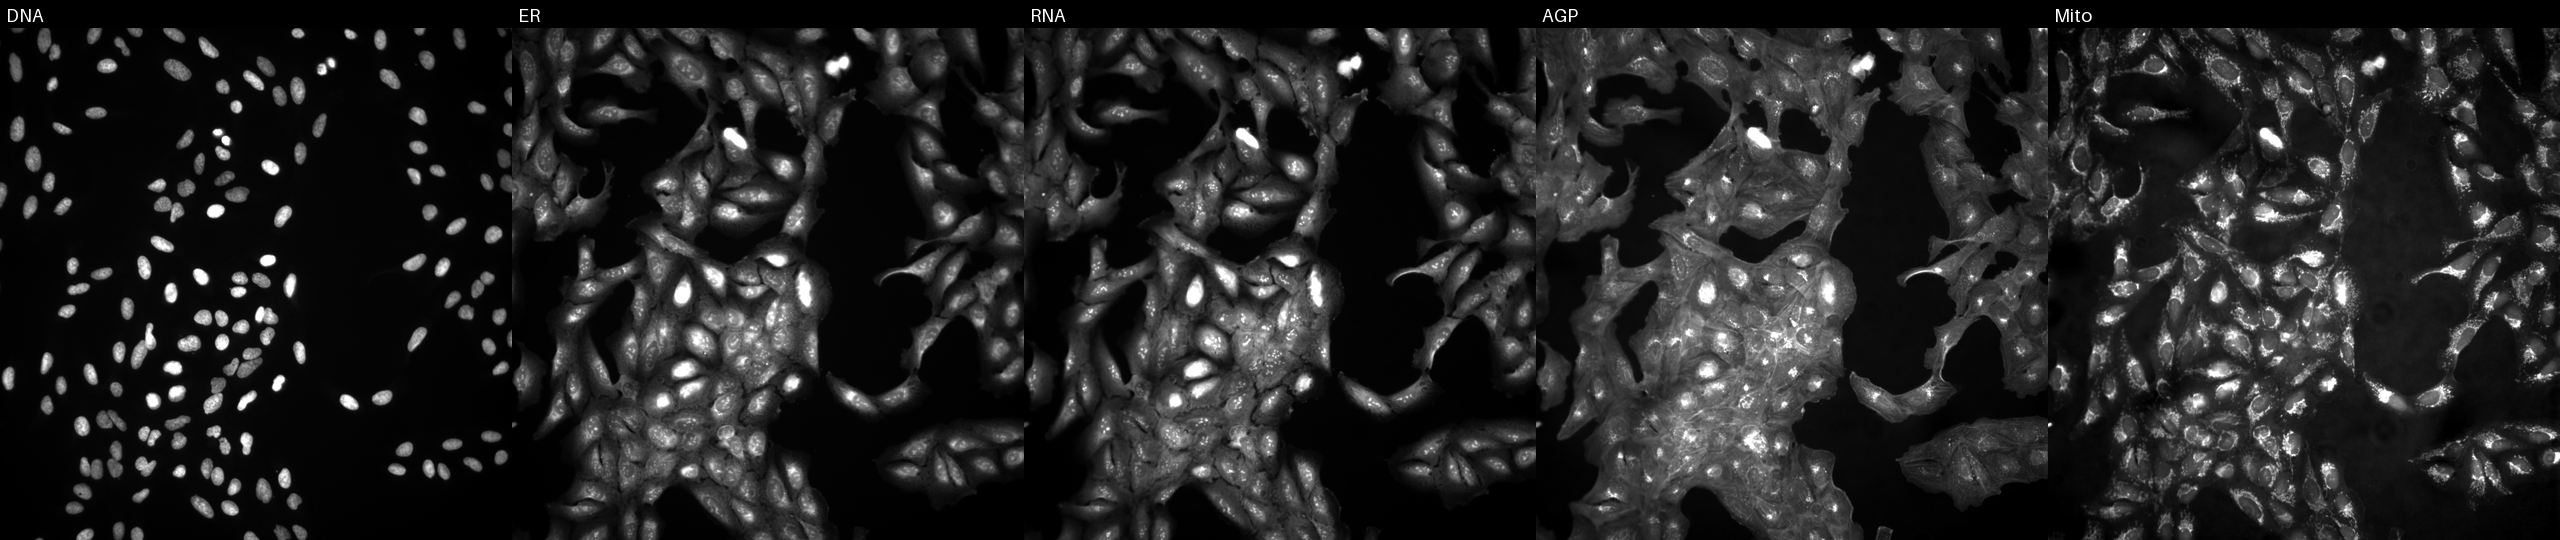
Channels (left→right): DNA, ER, RNA, AGP, and Mito. U2OS osteosarcoma cells in an empty control well (no perturbation). Cell Painting assay, JUMP-CP dataset.